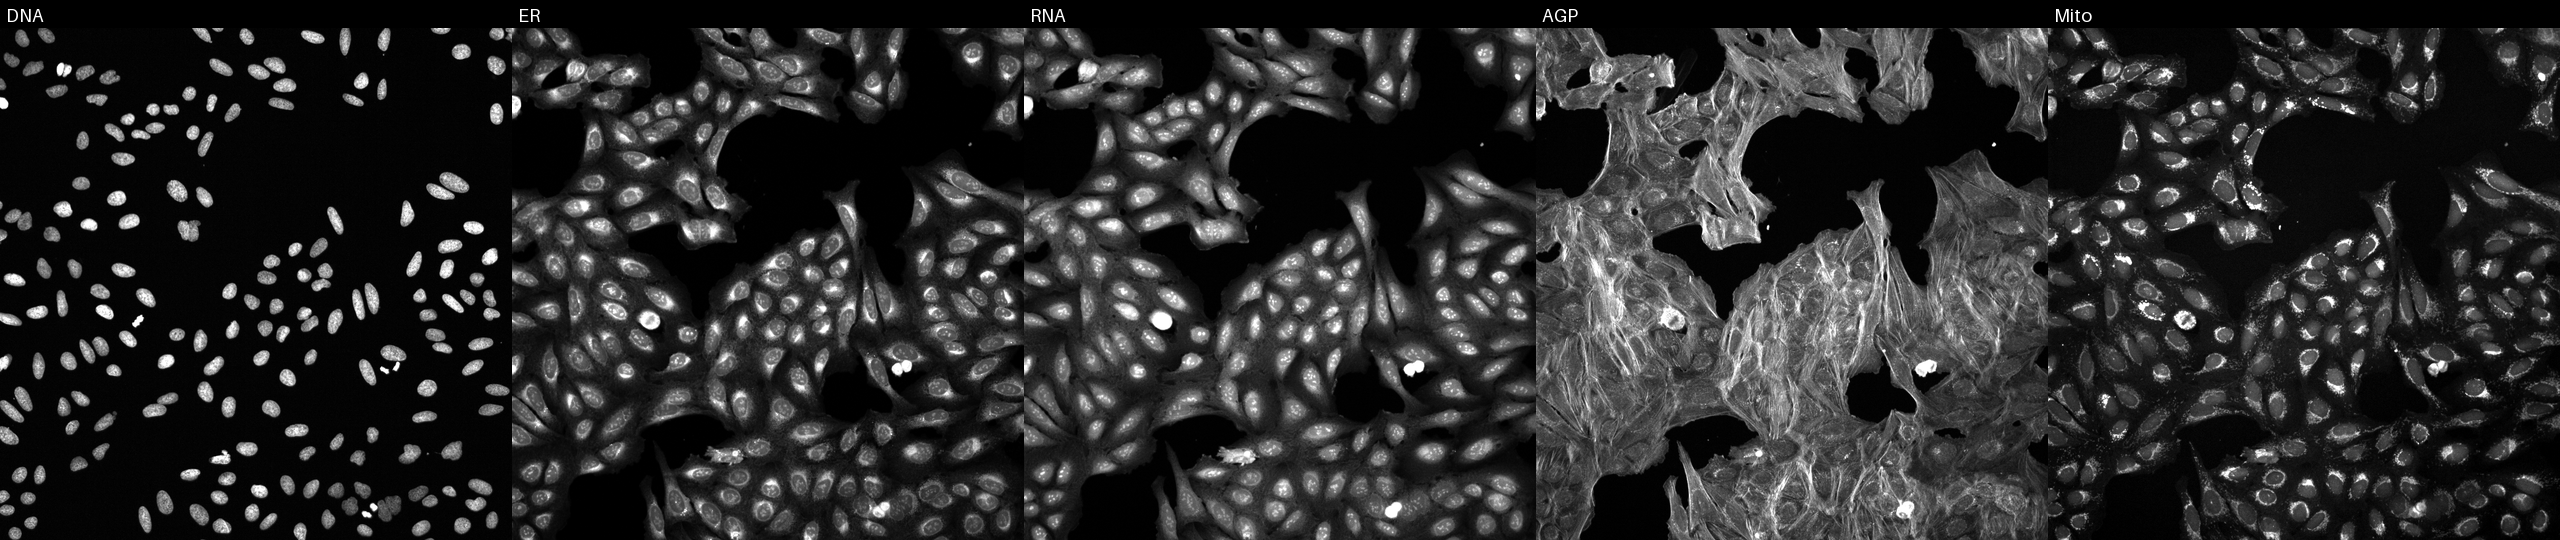
This image strip shows the five Cell Painting channels for a single field of U2OS cells exposed to a small-molecule compound (InChIKey SBDNJUWAMKYJOX-UHFFFAOYSA-N). Channels (left→right): DNA (nuclei); ER (endoplasmic reticulum); RNA (nucleoli and cytoplasmic RNA); AGP (actin cytoskeleton, Golgi, and plasma membrane); Mito (mitochondria). Source 6, plate 110000293081, well L02.